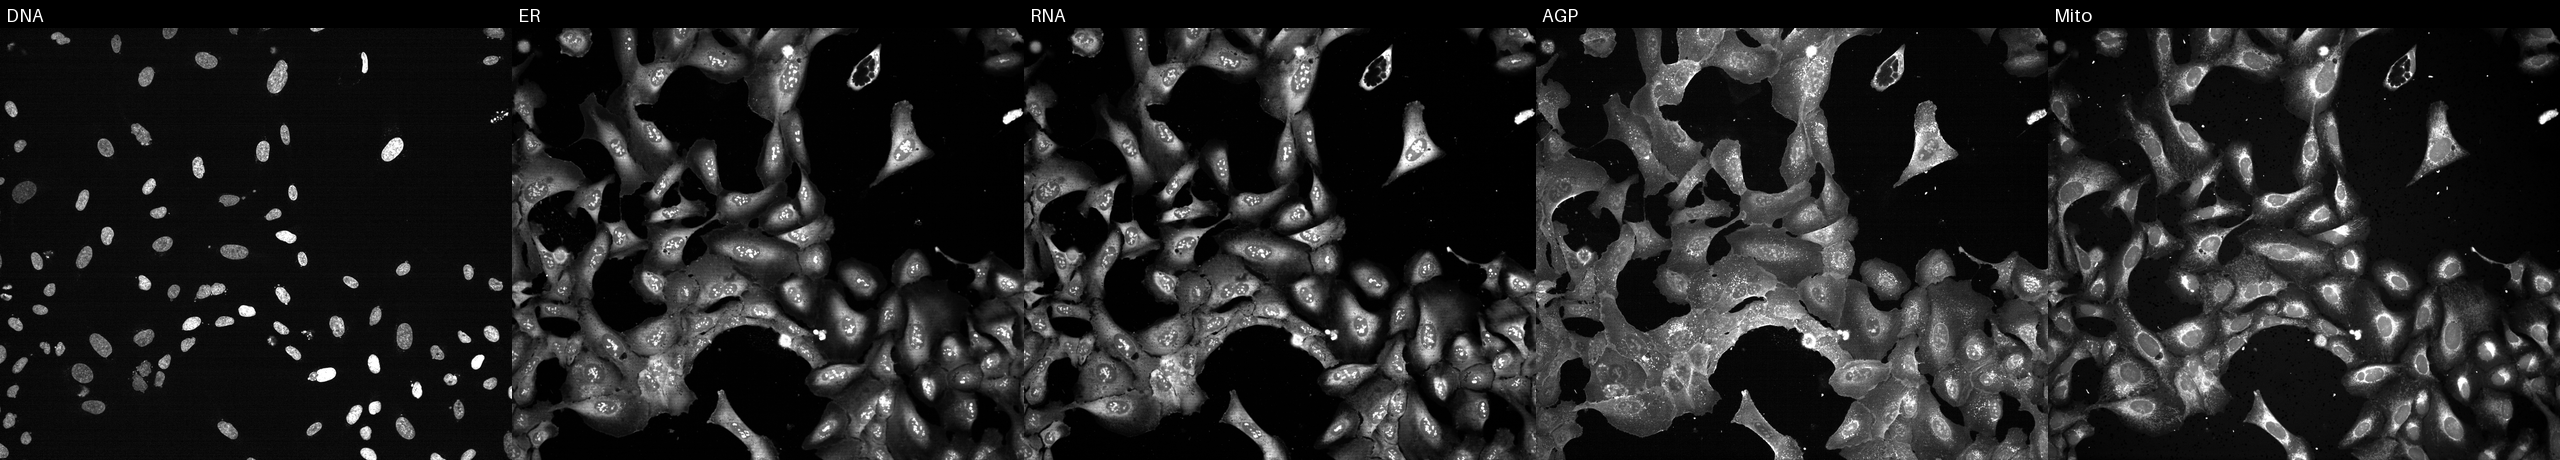
Panels show, left to right, Hoechst 33342, concanavalin A, SYTO 14, phalloidin and WGA, MitoTracker. U2OS osteosarcoma cells CRISPR-edited to disrupt LRP10 (JUMP id JCP2022_803897). Cell Painting assay, JUMP-CP dataset.